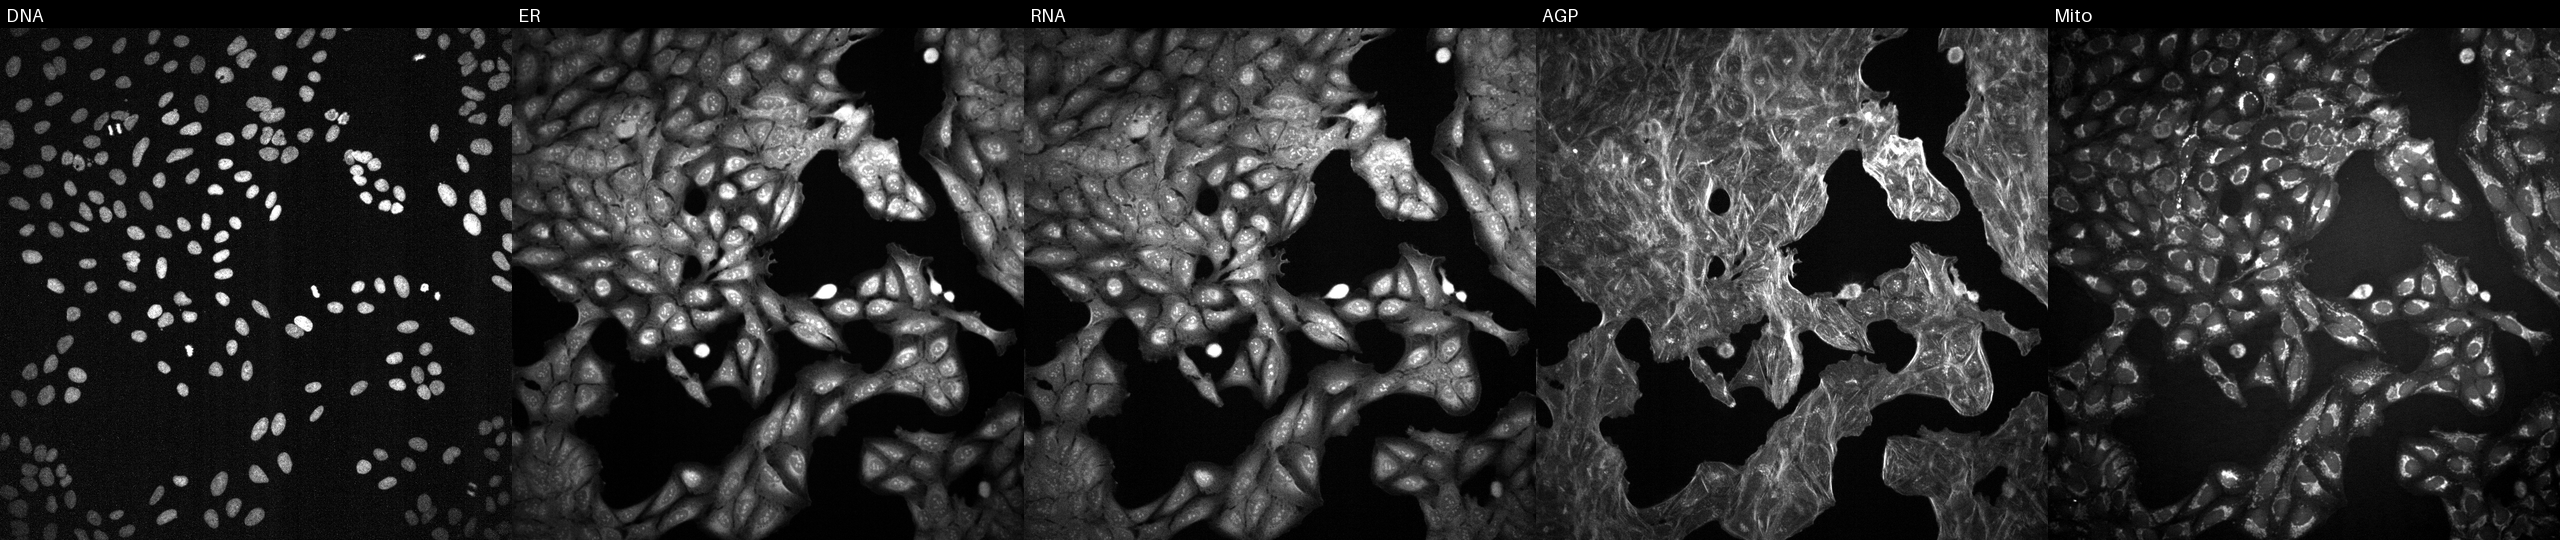
This image strip shows the five Cell Painting channels for a single field of U2OS cells treated with a small-molecule compound (JUMP id JCP2022_075916). From left to right: DNA, ER, RNA, AGP, and Mito. Source 2, plate 1053599503, well P17.